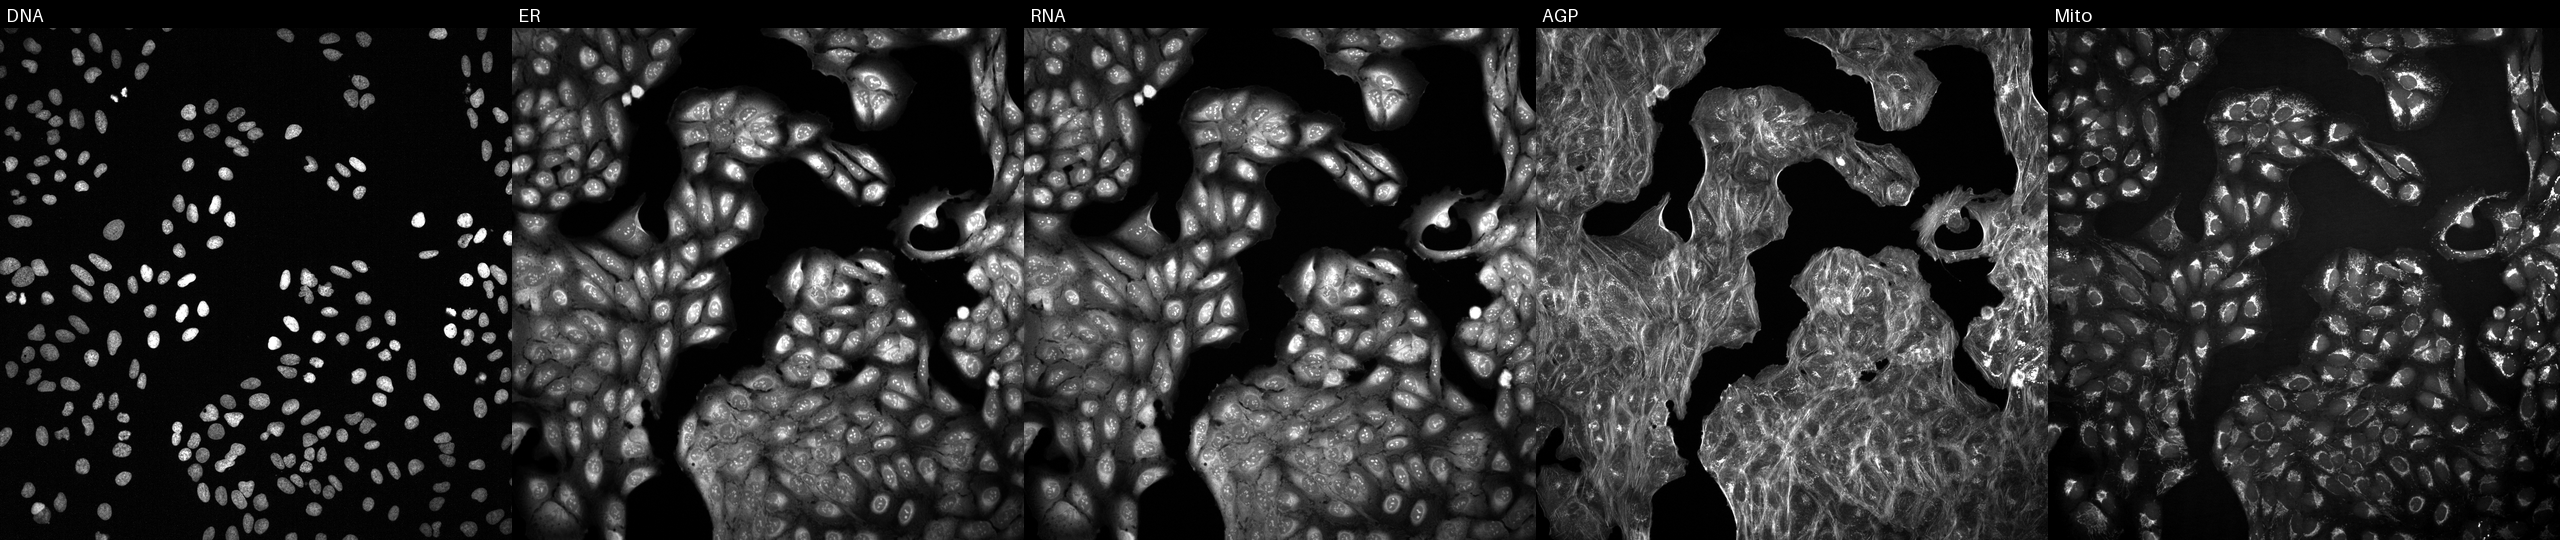
This image strip shows the five Cell Painting channels for a single field of U2OS cells with an unidentified perturbation (not annotated in JUMP metadata). Channels (left→right): DNA, ER, RNA, AGP, and Mito. Source 2, plate 1053601763, well H13.